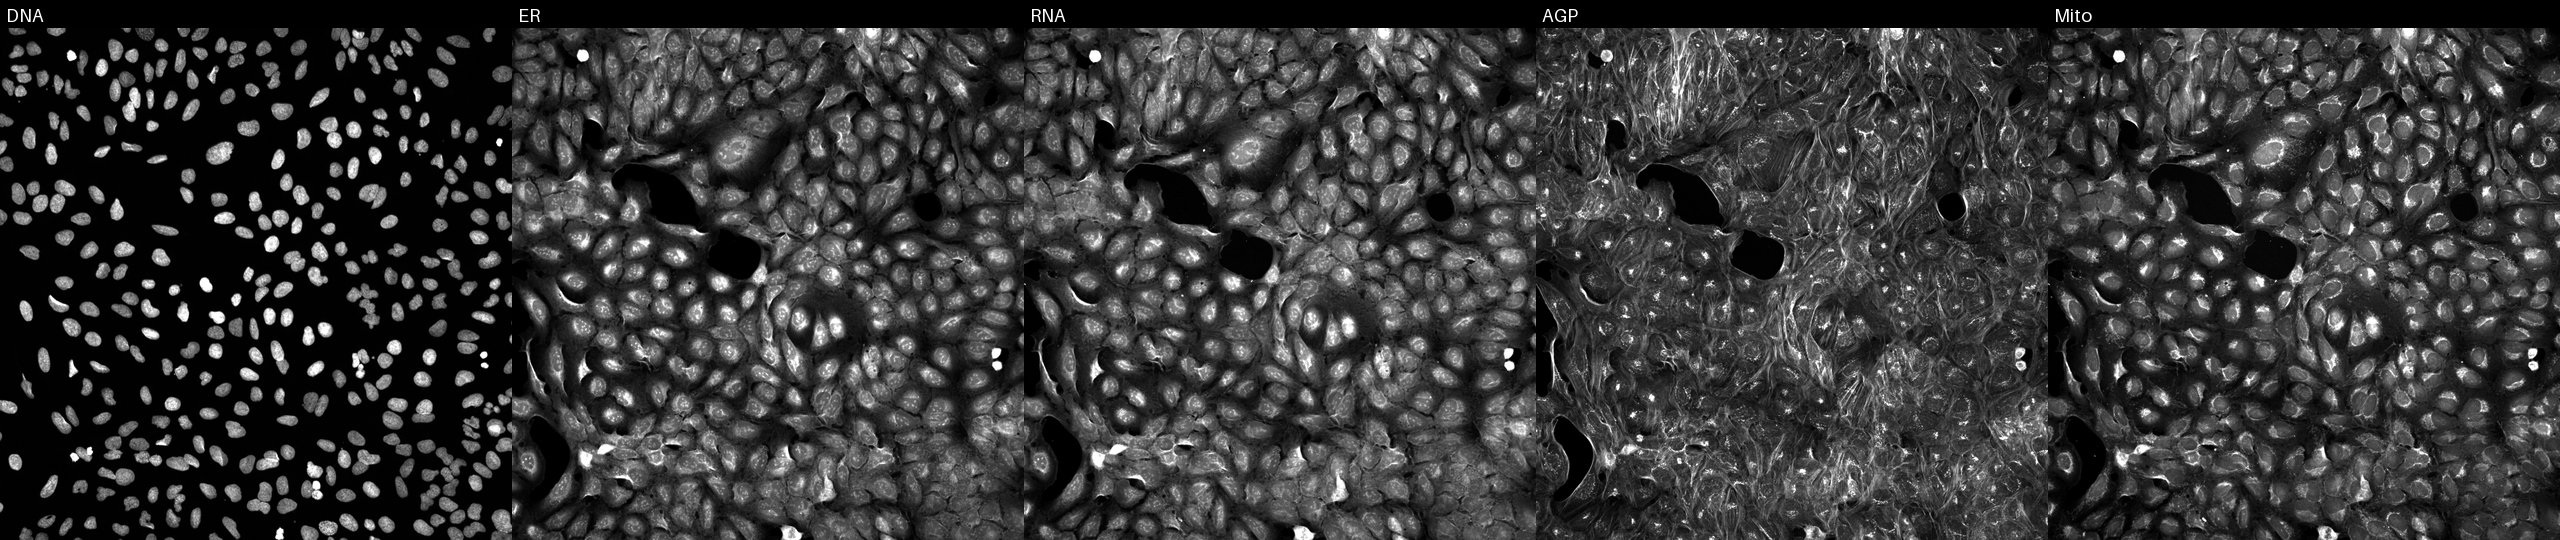
Five-channel Cell Painting image of U2OS cells exposed to a small-molecule compound (InChIKey UQMSROLFUXOBNO-UHFFFAOYSA-N). Channels (left→right): DNA (nuclei); ER (endoplasmic reticulum); RNA (nucleoli and cytoplasmic RNA); AGP (actin cytoskeleton, Golgi, and plasma membrane); Mito (mitochondria).